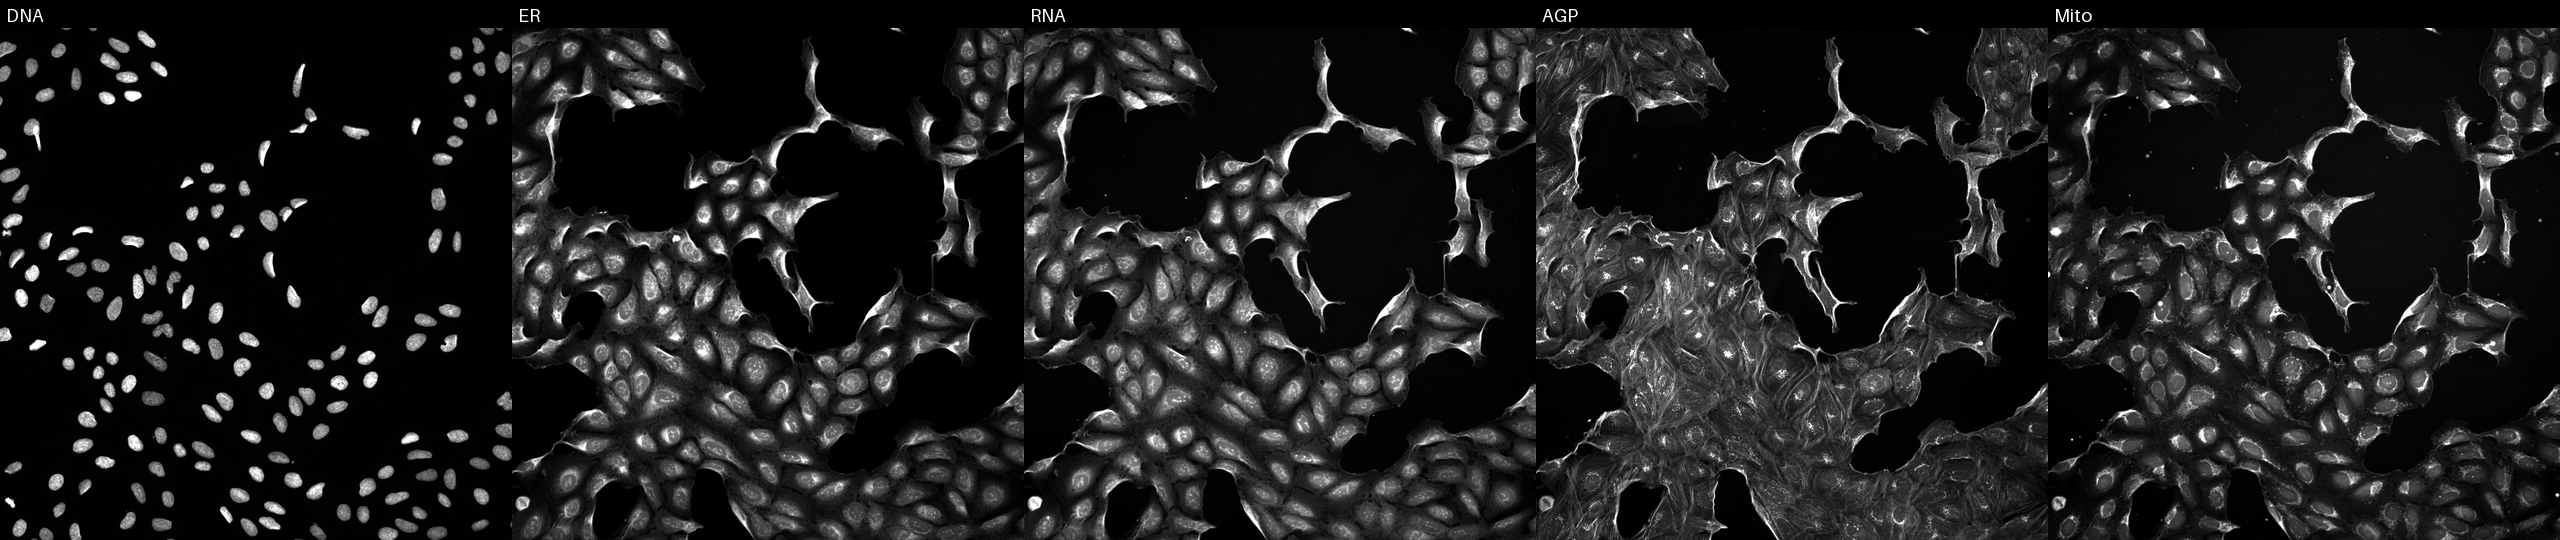
U2OS cells, Cell Painting assay, treated with DMSO vehicle only (negative control). From left to right: DNA (nuclei); ER (endoplasmic reticulum); RNA (nucleoli and cytoplasmic RNA); AGP (actin cytoskeleton, Golgi, and plasma membrane); Mito (mitochondria). Each panel is percentile-stretched 16-bit fluorescence. Source 5, plate ACPJUM051, well H02.